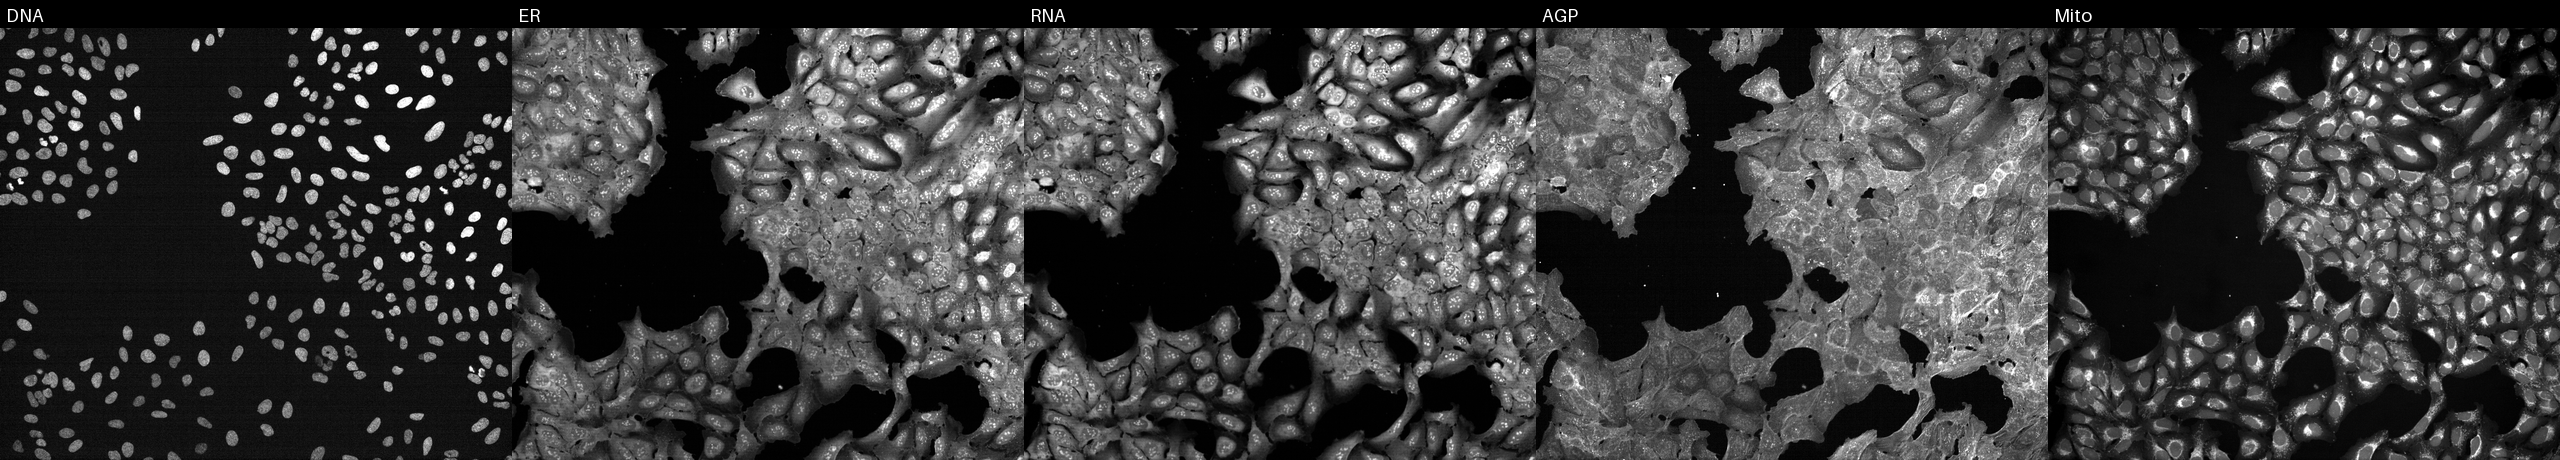
JUMP Cell Painting — TARGET2 plate. U2OS cells treated with DMSO vehicle only (negative control) (JUMP id JCP2022_033924). Panels show, left to right, DNA, ER, RNA, AGP, and Mito.